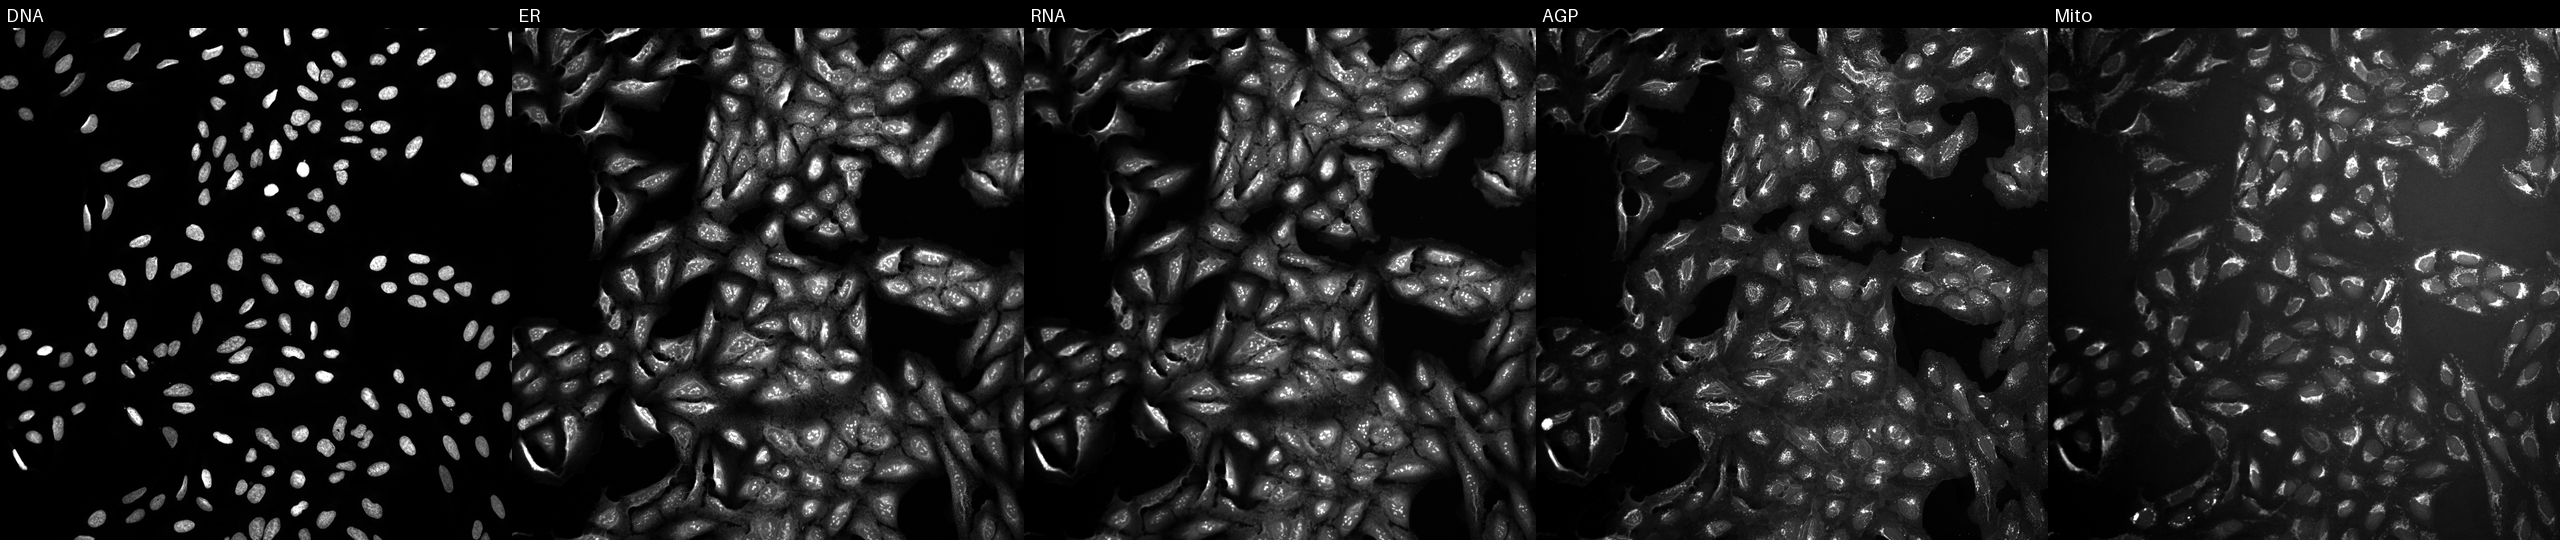
From left to right: DNA, ER, RNA, AGP, and Mito. U2OS osteosarcoma cells exposed to a small-molecule compound (InChIKey NMUSYJAQQFHJEW-UHFFFAOYSA-N). Cell Painting assay, JUMP-CP dataset.